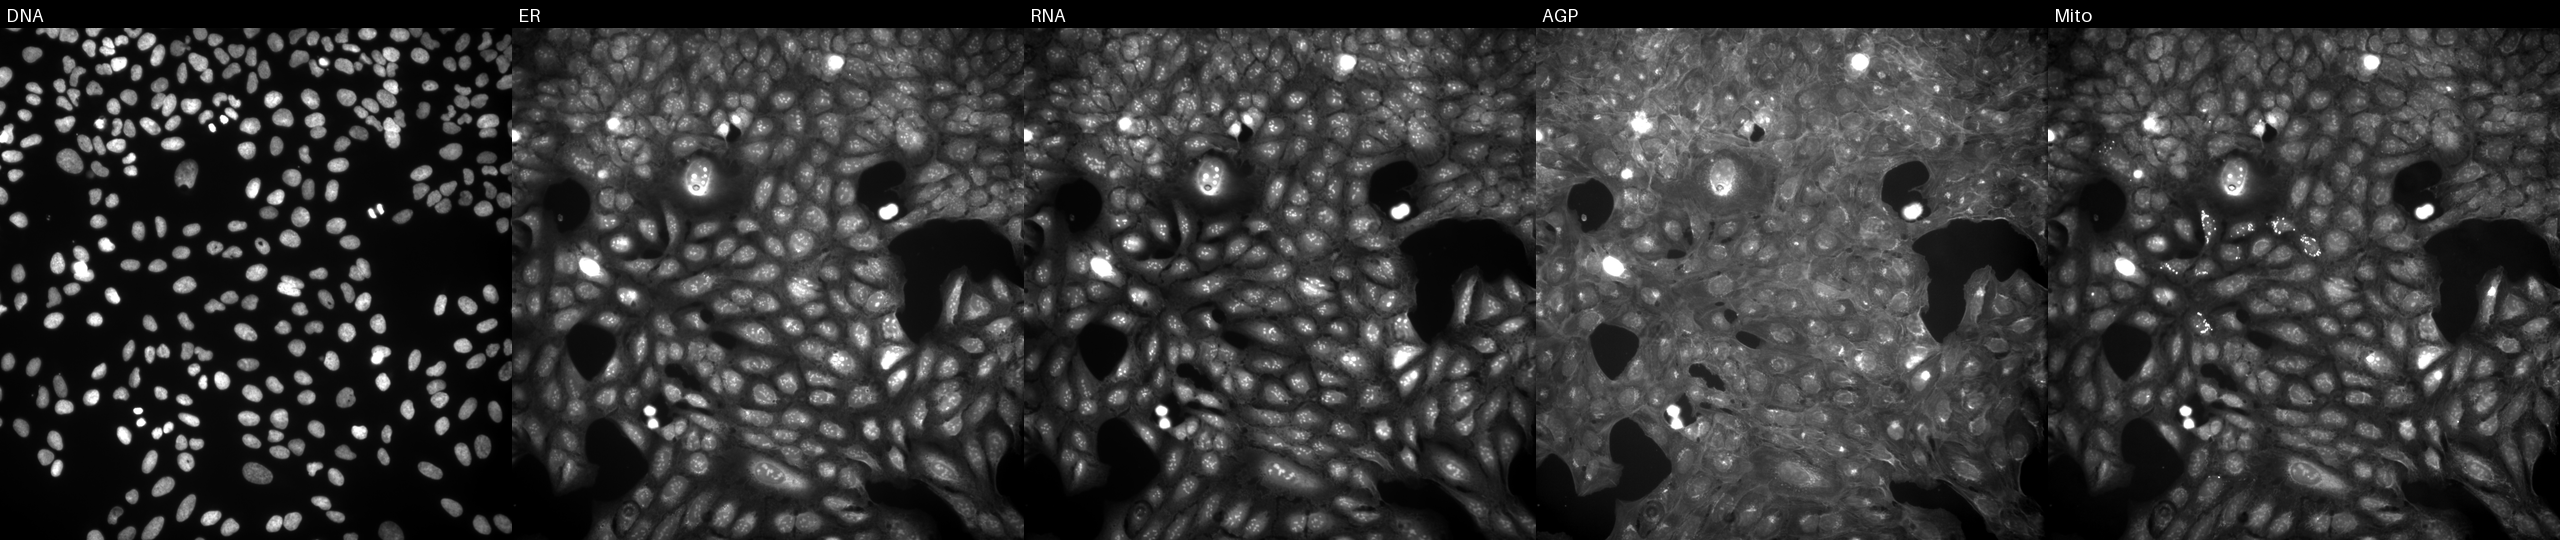
U2OS cells, Cell Painting assay, perturbed with a small-molecule compound (JUMP id JCP2022_071152). The five panels, left to right, show DNA (nuclei); ER (endoplasmic reticulum); RNA (nucleoli and cytoplasmic RNA); AGP (actin cytoskeleton, Golgi, and plasma membrane); Mito (mitochondria). Each panel is percentile-stretched 16-bit fluorescence.